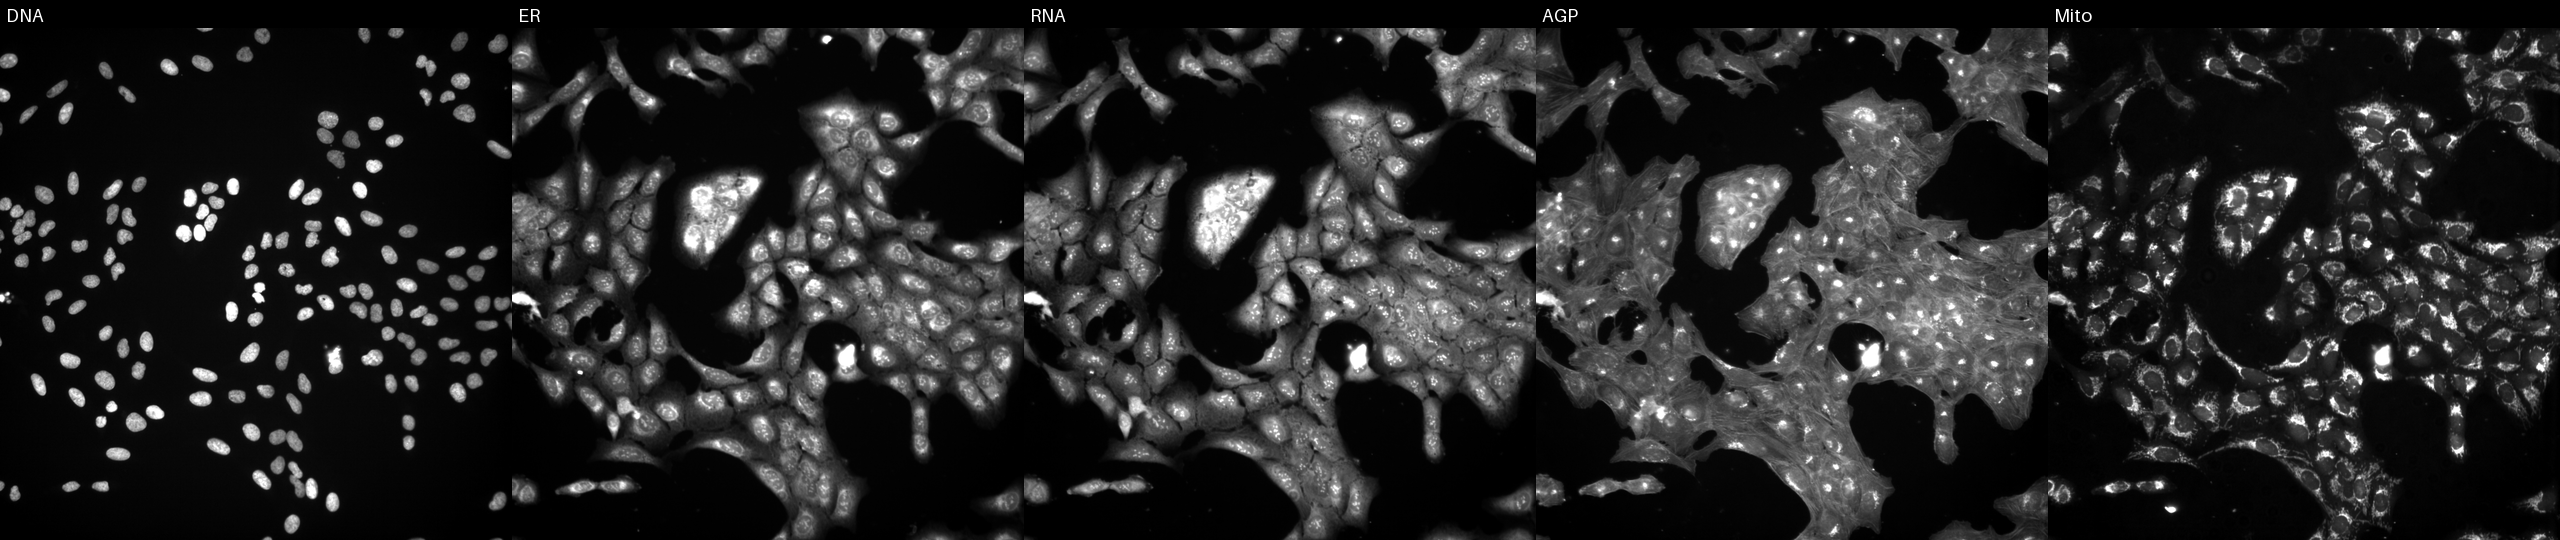
Five-channel Cell Painting image of U2OS cells in an empty control well (no perturbation) (JUMP id JCP2022_999999). The five panels, left to right, show DNA, ER, RNA, AGP, and Mito.